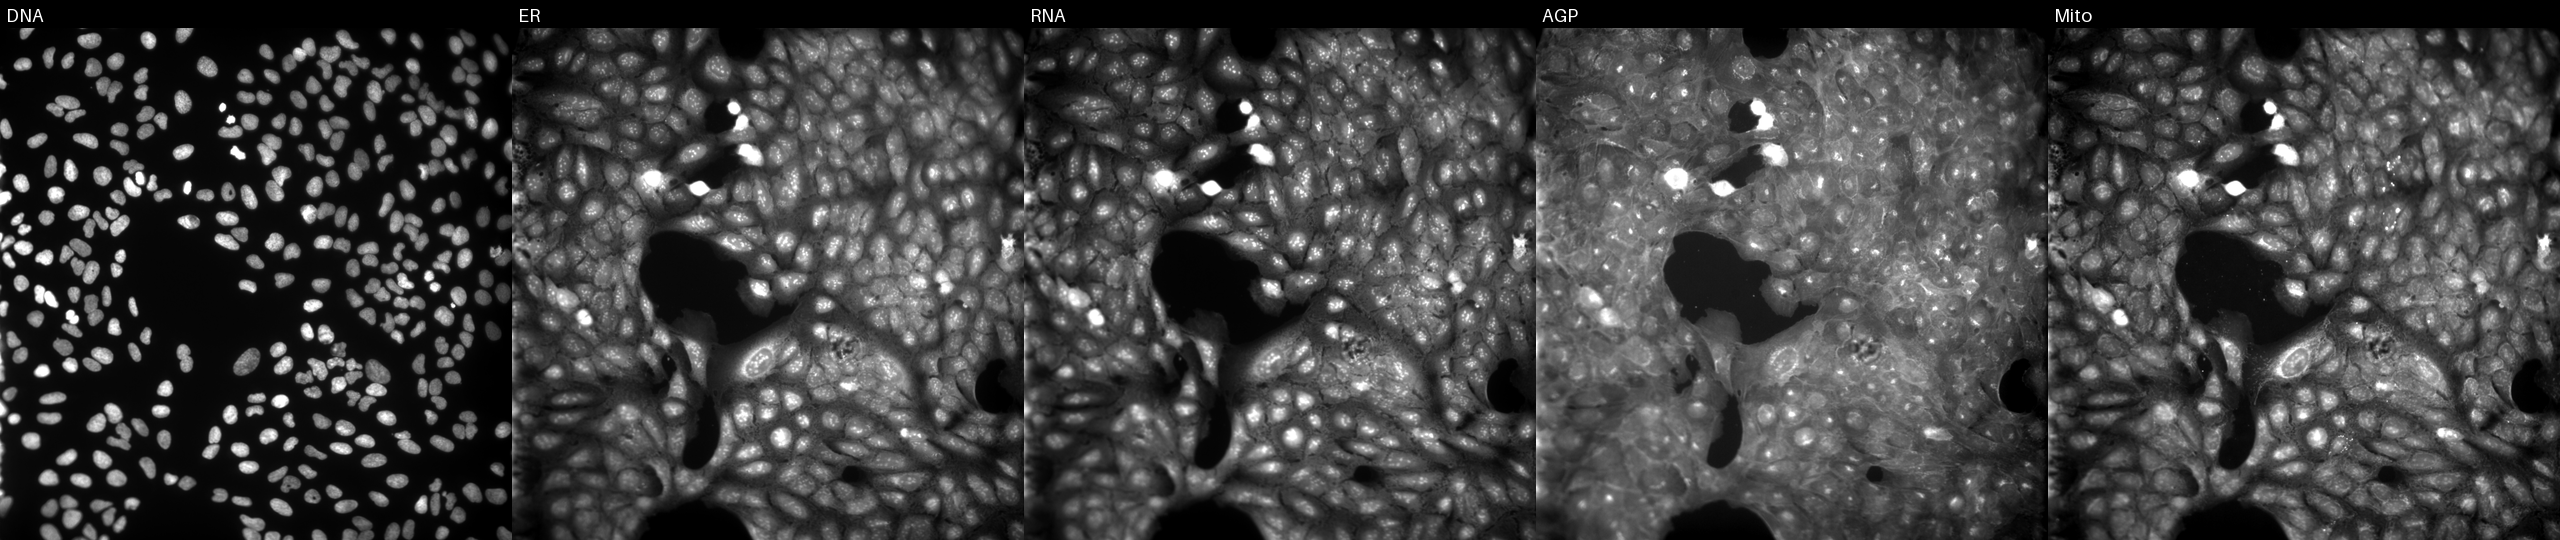
Five-channel Cell Painting image of U2OS cells perturbed with a small-molecule compound. Panels show, left to right, DNA (nuclei); ER (endoplasmic reticulum); RNA (nucleoli and cytoplasmic RNA); AGP (actin cytoskeleton, Golgi, and plasma membrane); Mito (mitochondria). Source 9, plate GR00003381, well AA07.